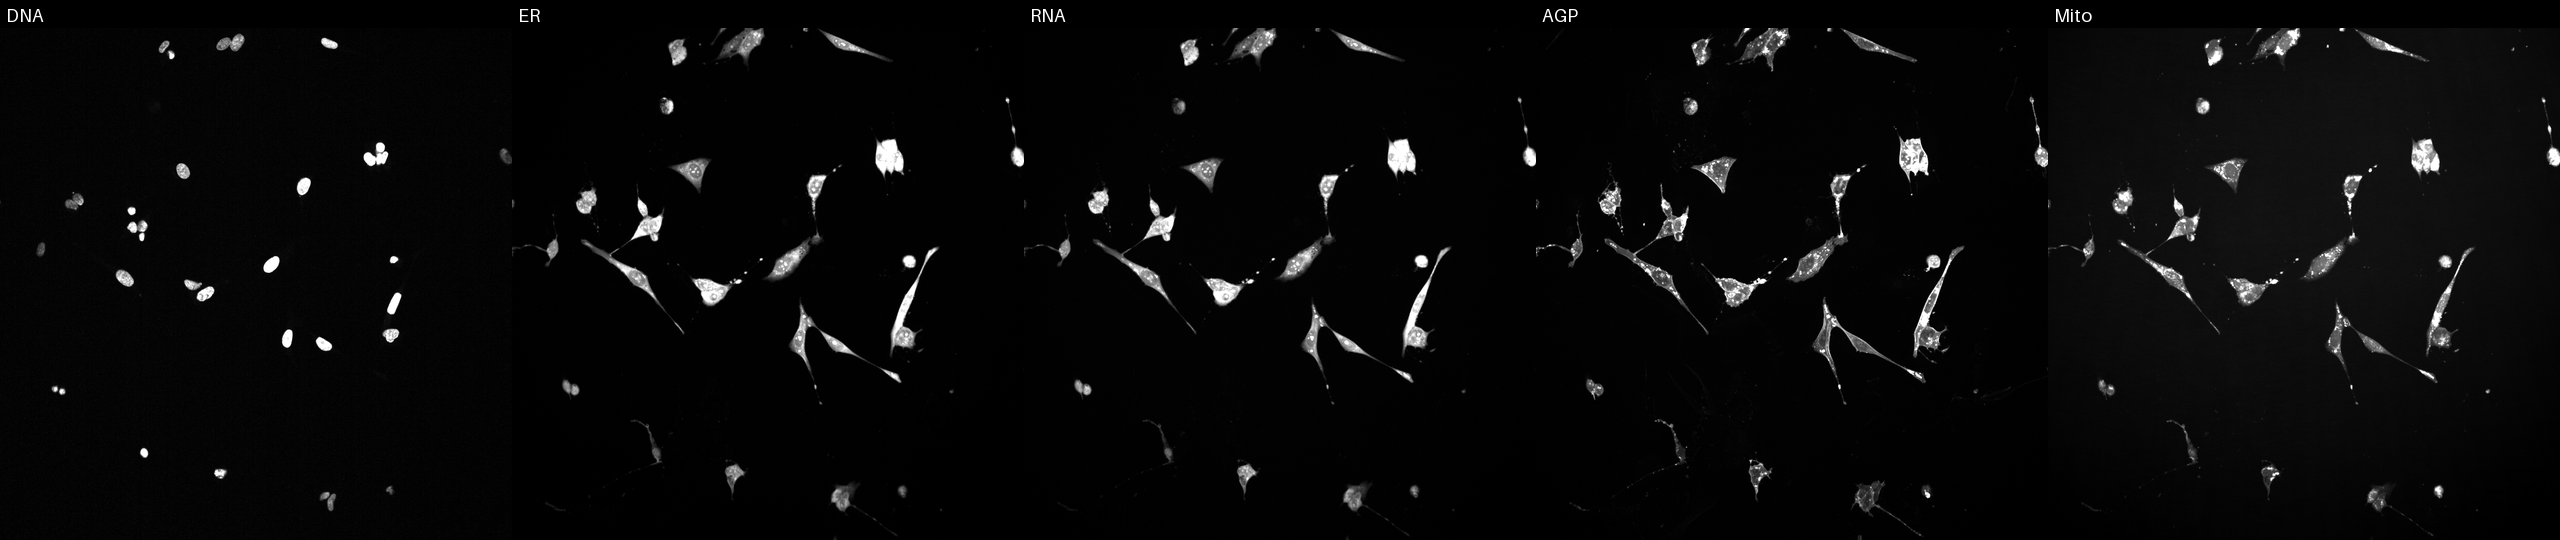
Five-channel Cell Painting image of U2OS cells exposed to a small-molecule compound (InChIKey DPJNKUOXBZSZAI-UHFFFAOYSA-N). Panels show, left to right, Hoechst 33342, concanavalin A, SYTO 14, phalloidin and WGA, MitoTracker.